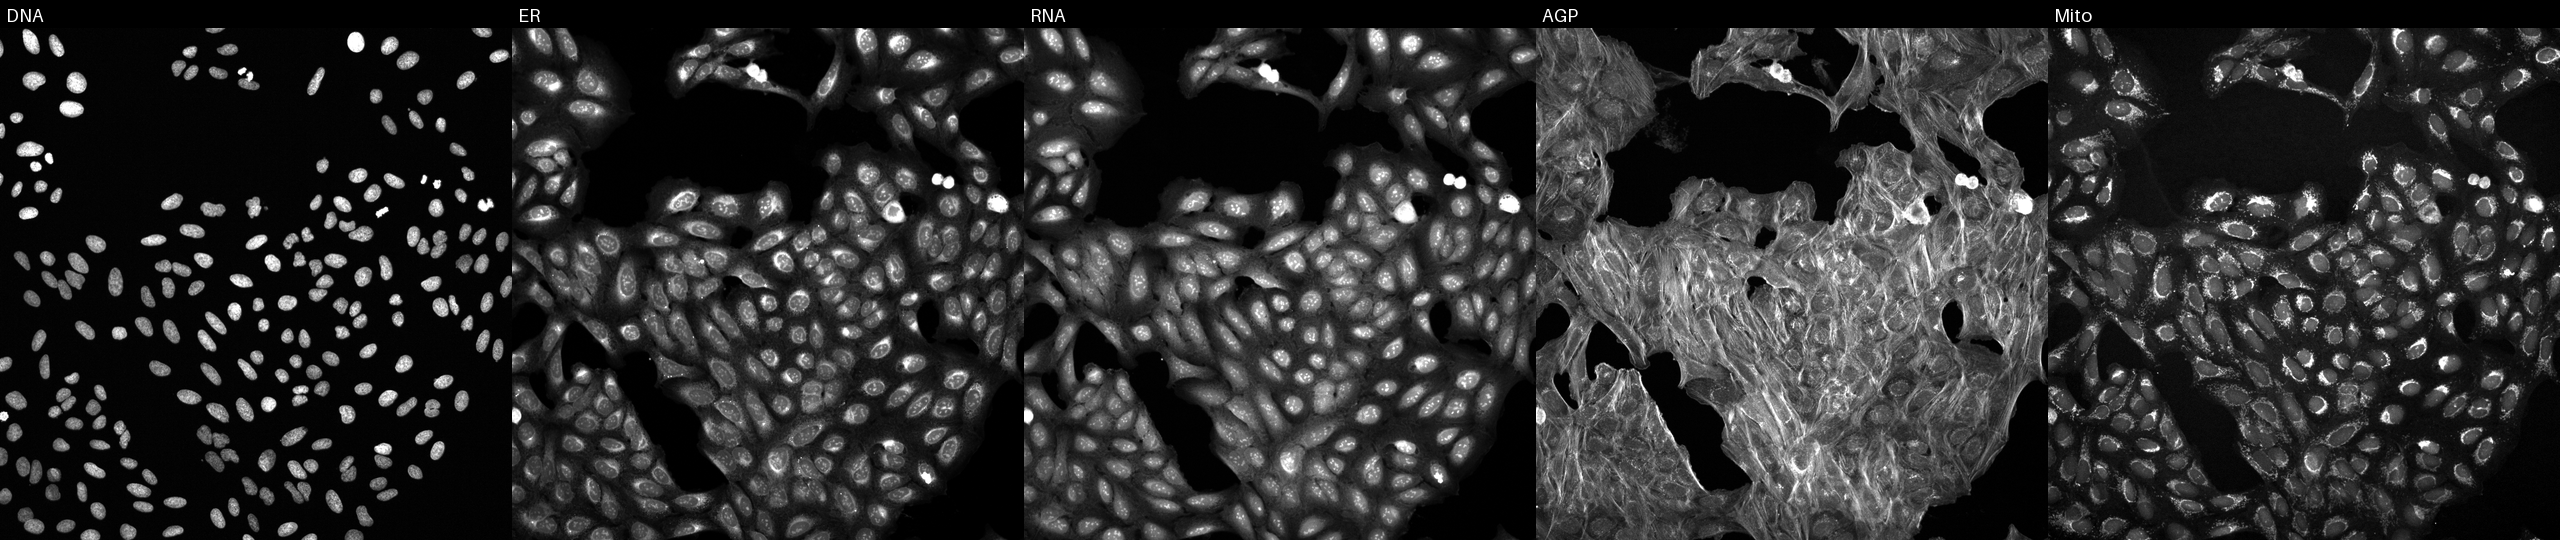
JUMP Cell Painting — COMPOUND plate. U2OS cells exposed to a small-molecule compound (InChIKey STMINIBURDFFAU-UHFFFAOYSA-N). Channels (left→right): DNA, ER, RNA, AGP, and Mito. Source 6, plate 110000293083, well C14.